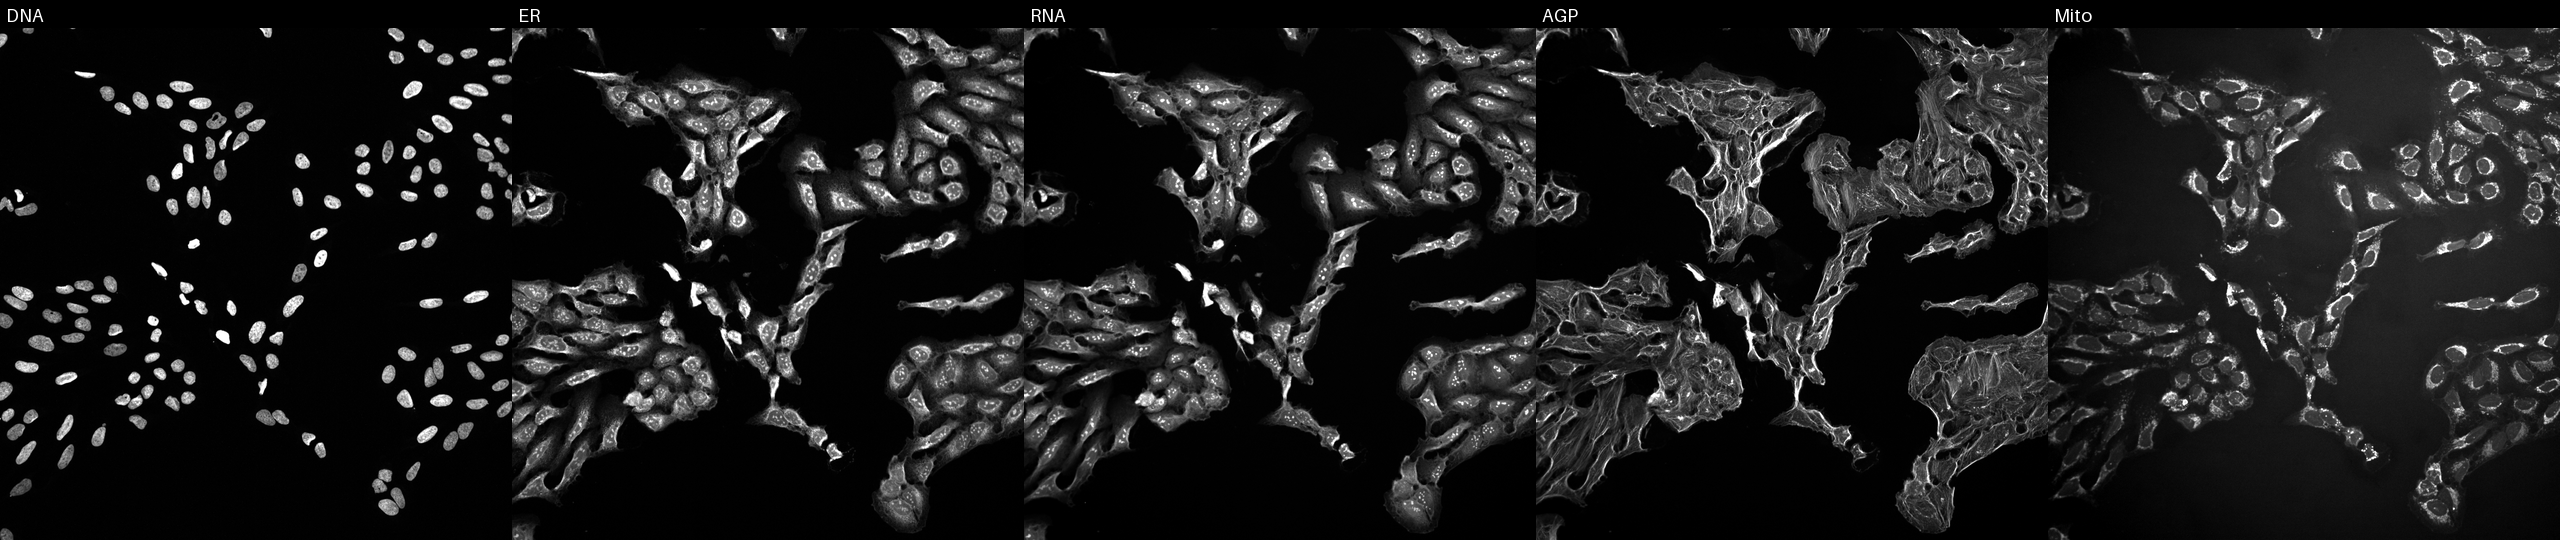
High-content fluorescence microscopy (Cell Painting). Cell line: U2OS. Perturbation: perturbed with a small-molecule compound (InChIKey PHOGQKDIVUJGMJ-UHFFFAOYSA-N). From left to right: DNA, ER, RNA, AGP, and Mito. Source 10, plate Dest210726-160150, well P18.